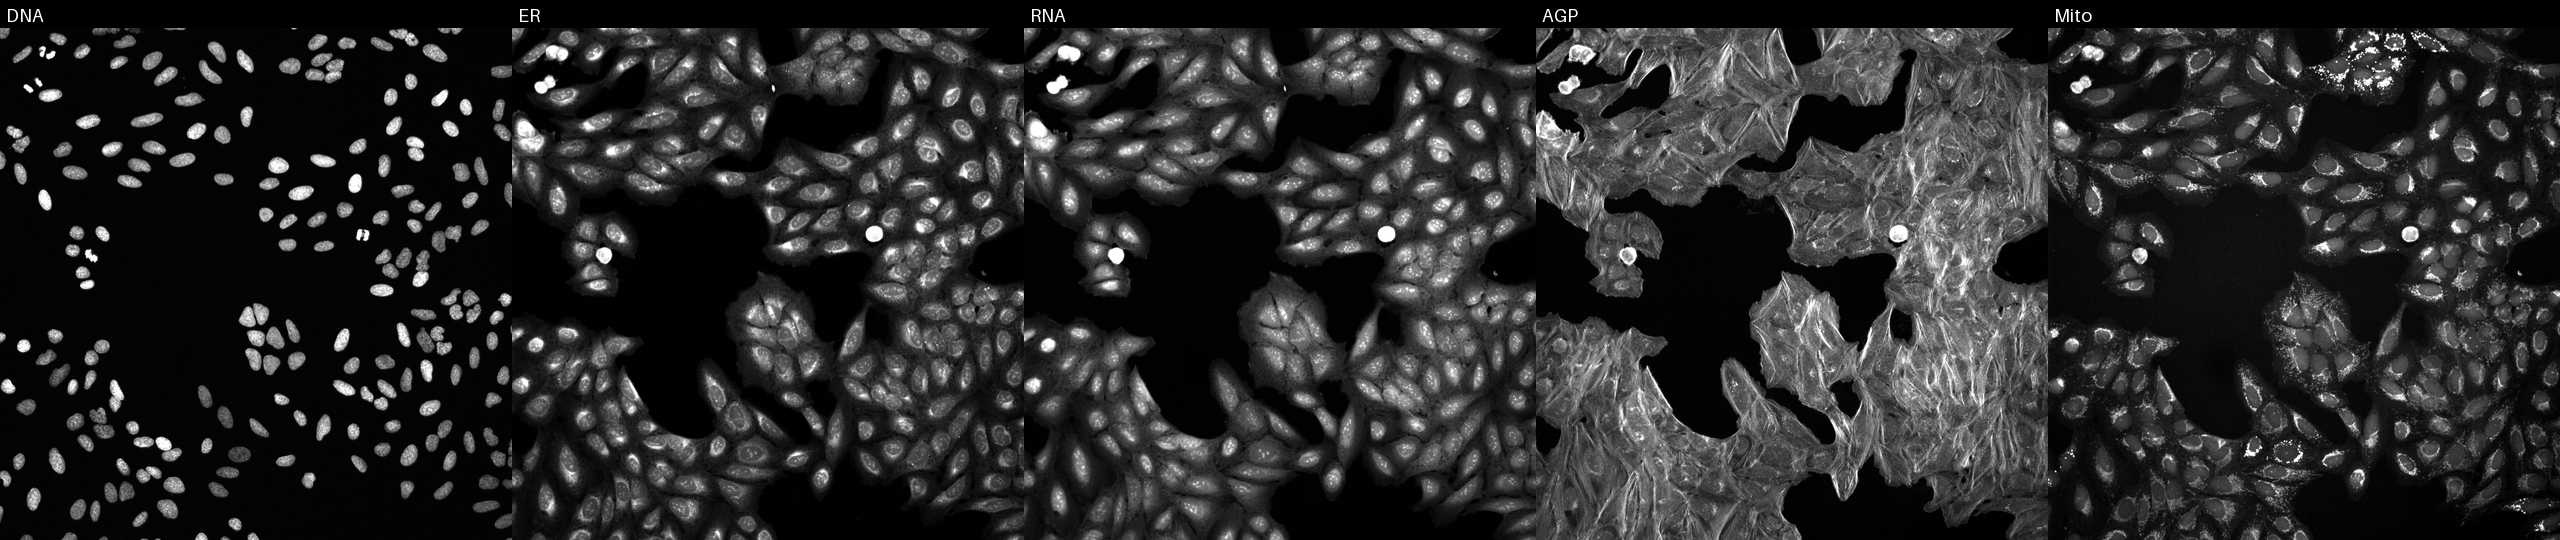
This image strip shows the five Cell Painting channels for a single field of U2OS cells treated with DMSO vehicle only (negative control) (JUMP id JCP2022_033924). From left to right: Hoechst 33342, concanavalin A, SYTO 14, phalloidin and WGA, MitoTracker. Source 6, plate 110000293082, well J02.